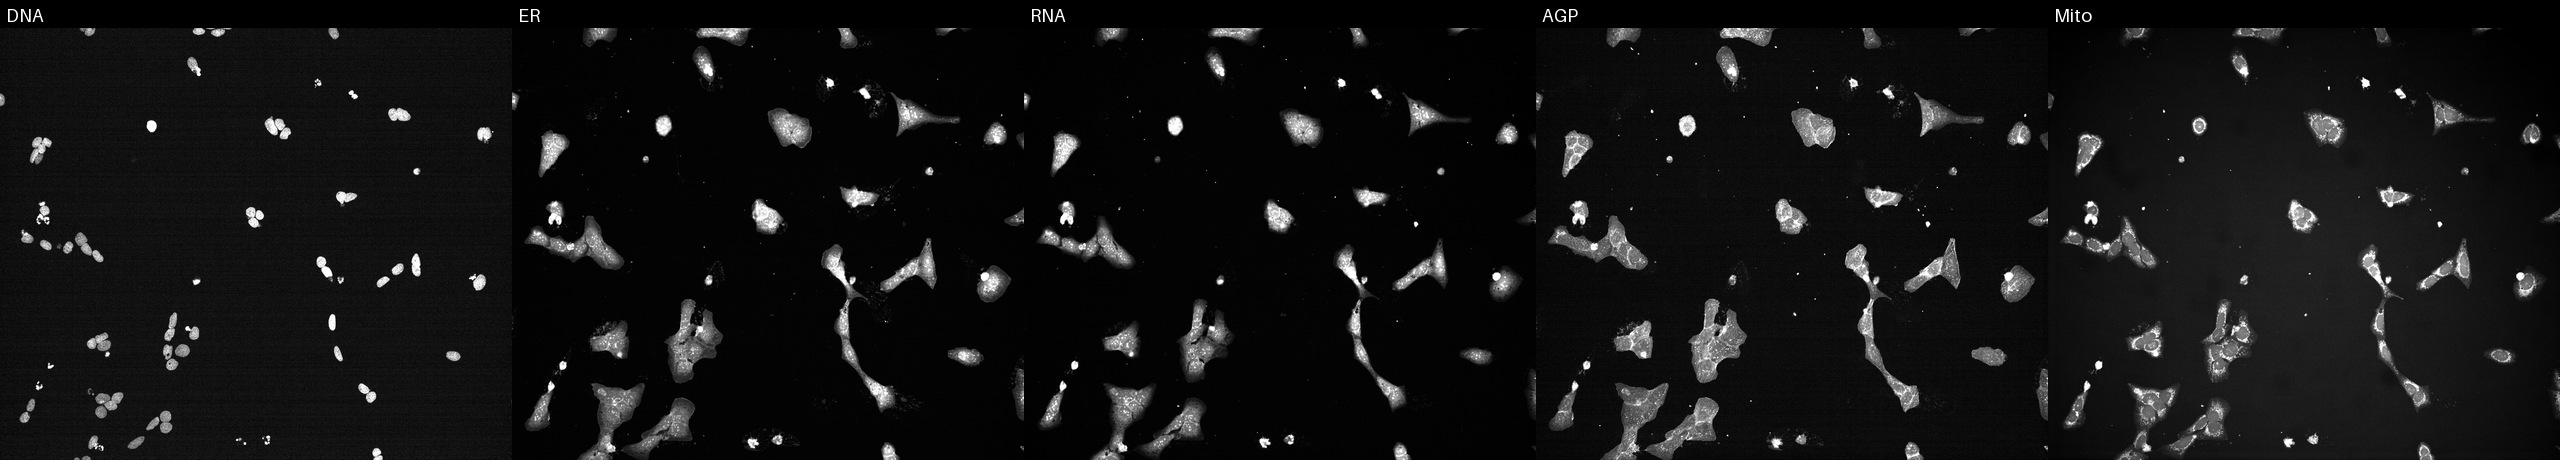
U2OS cells, Cell Painting assay, perturbed with a small-molecule compound (InChIKey NVRXTLZYXZNATH-UHFFFAOYSA-N) [SMILES: N=c1[nH]cnc2c1c(-c1cnc3[nH]ccc3c1)nn2C1CCCC1] (JUMP id JCP2022_061654). From left to right: DNA (nuclei); ER (endoplasmic reticulum); RNA (nucleoli and cytoplasmic RNA); AGP (actin cytoskeleton, Golgi, and plasma membrane); Mito (mitochondria). Each panel is percentile-stretched 16-bit fluorescence.